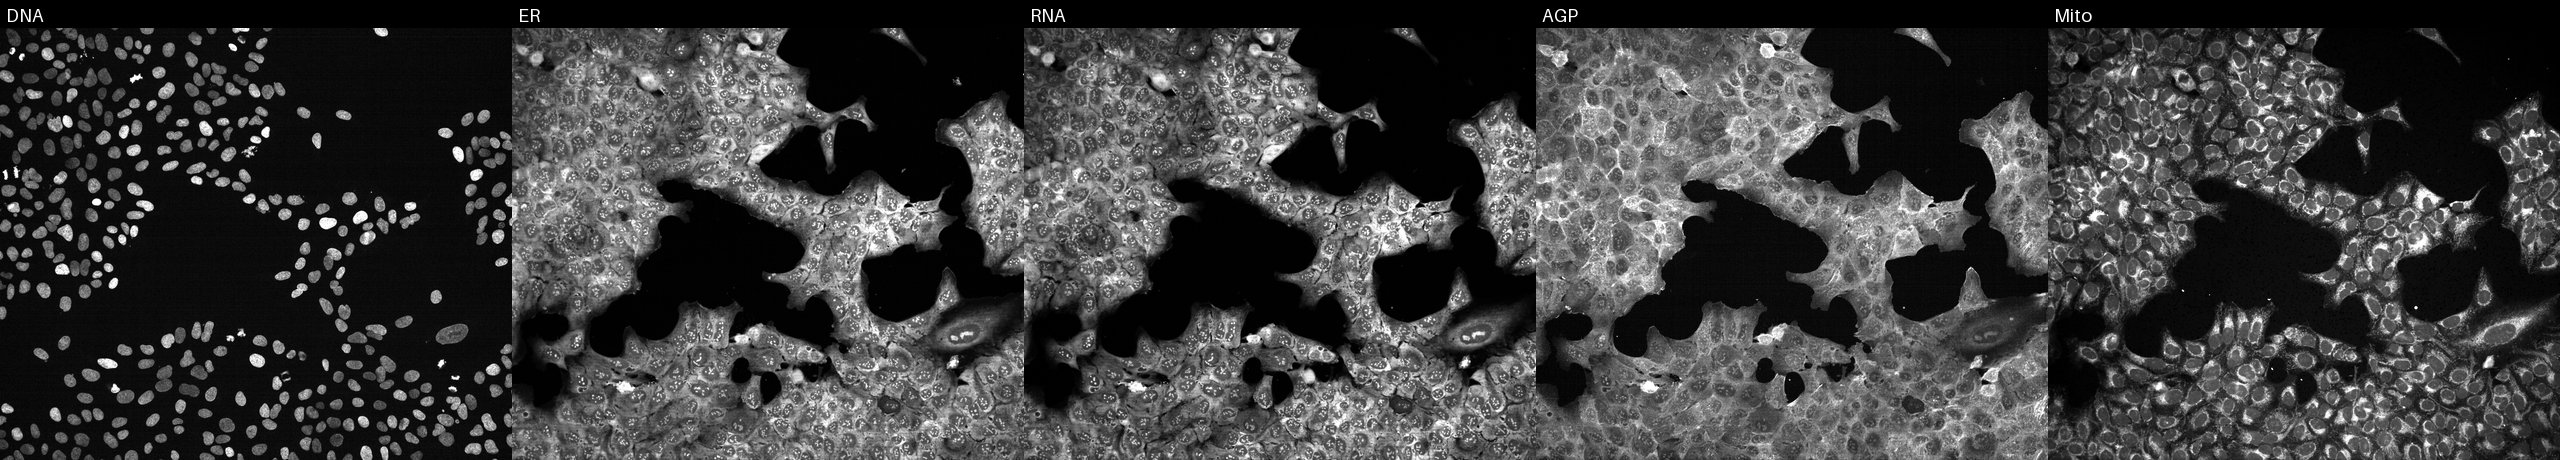
This image strip shows the five Cell Painting channels for a single field of U2OS cells exposed to the positive-control compound LY2109761. The five panels, left to right, show DNA, ER, RNA, AGP, and Mito.